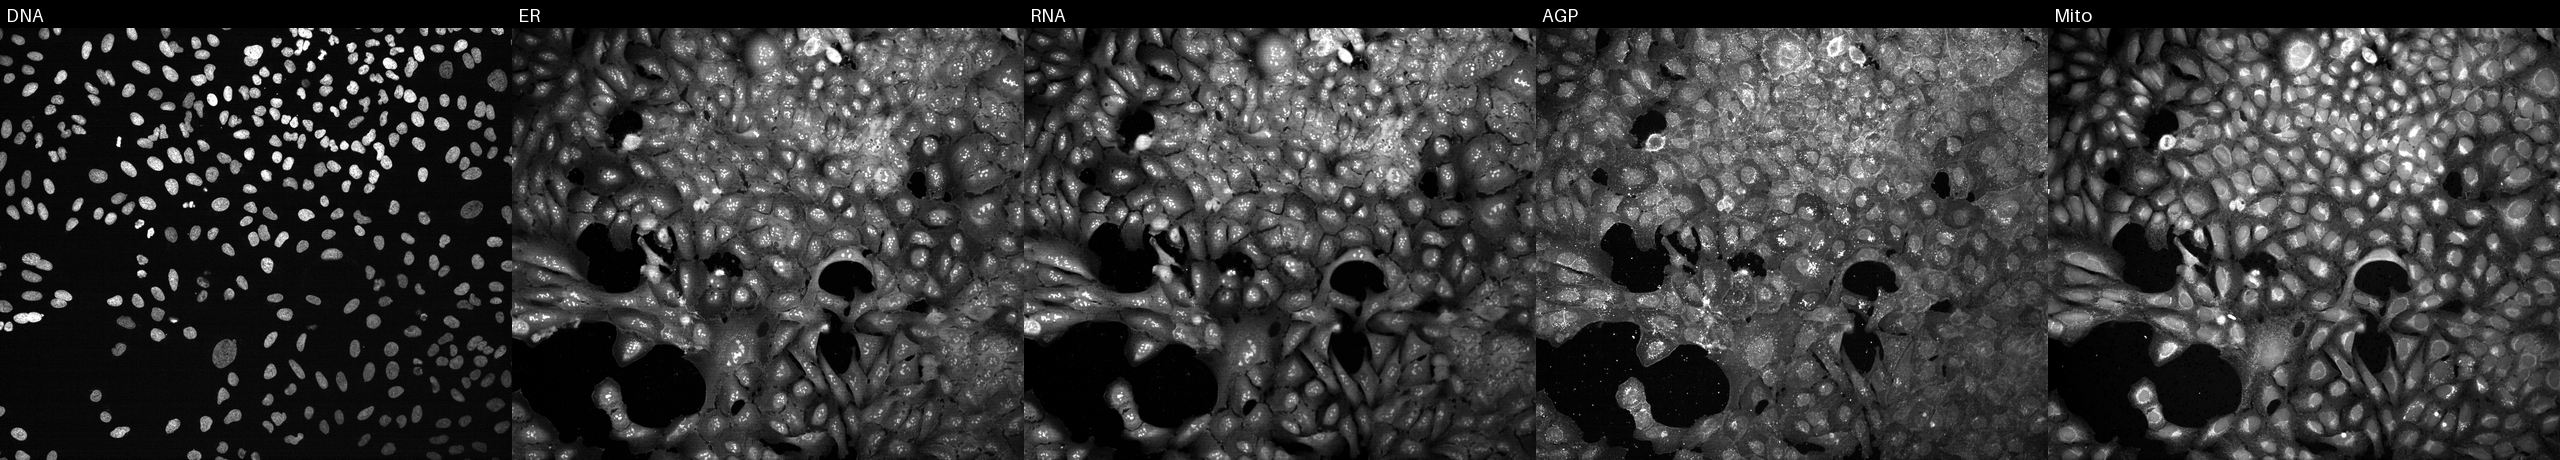
Five-channel Cell Painting image of U2OS cells CRISPR-edited to disrupt HLA-C (JUMP id JCP2022_803122). Panels show, left to right, DNA, ER, RNA, AGP, and Mito.